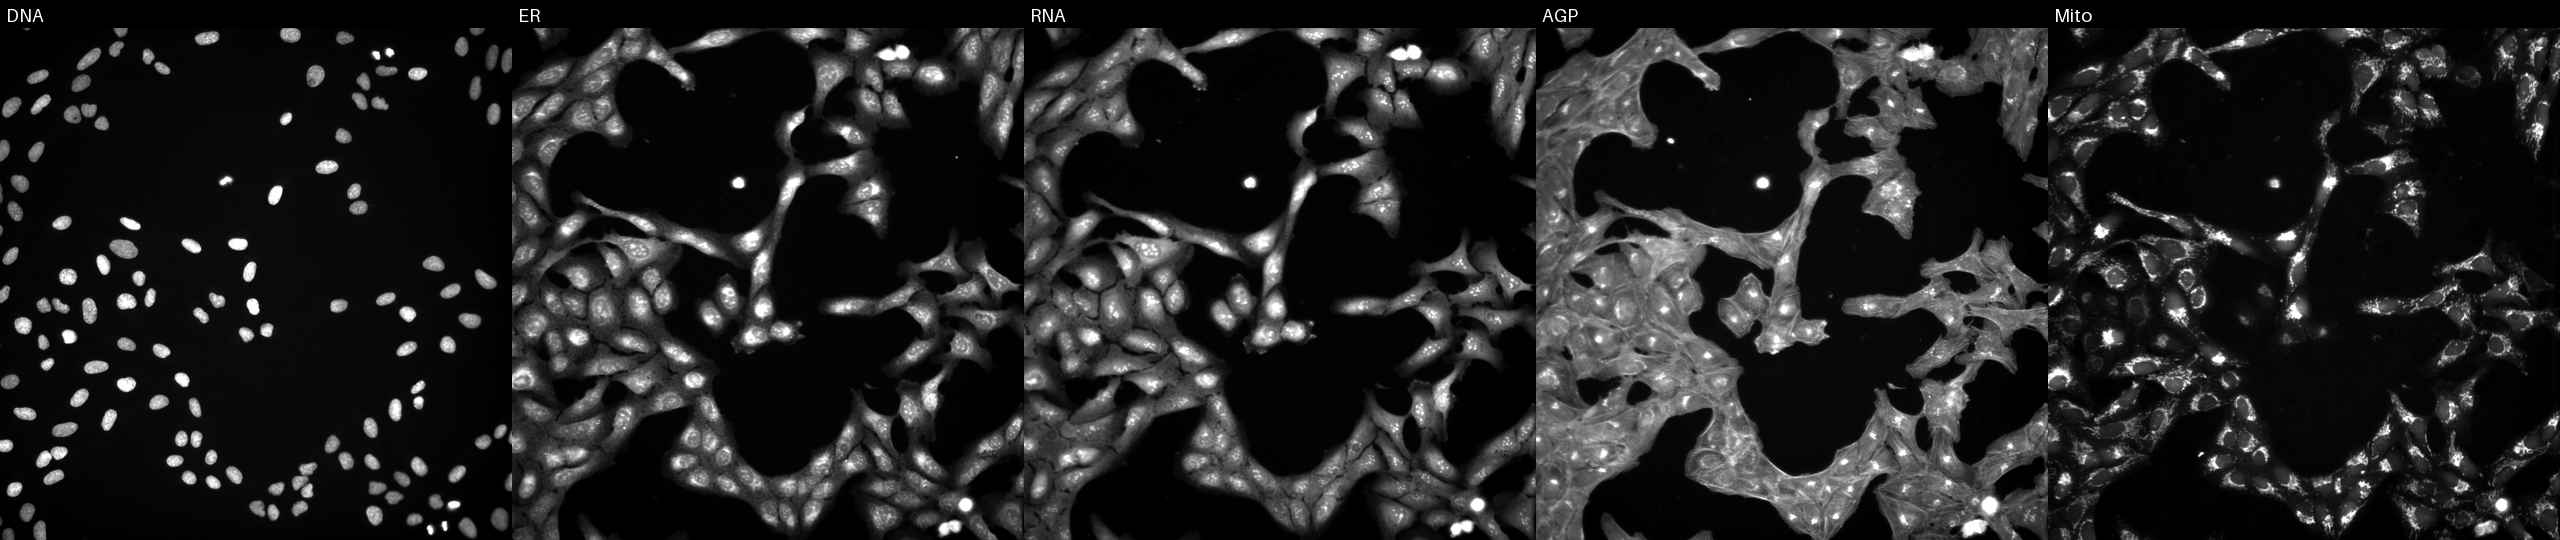
This image strip shows the five Cell Painting channels for a single field of U2OS cells exposed to DMSO alone as a negative control (JUMP id JCP2022_033924). The five panels, left to right, show DNA (nuclei); ER (endoplasmic reticulum); RNA (nucleoli and cytoplasmic RNA); AGP (actin cytoskeleton, Golgi, and plasma membrane); Mito (mitochondria).